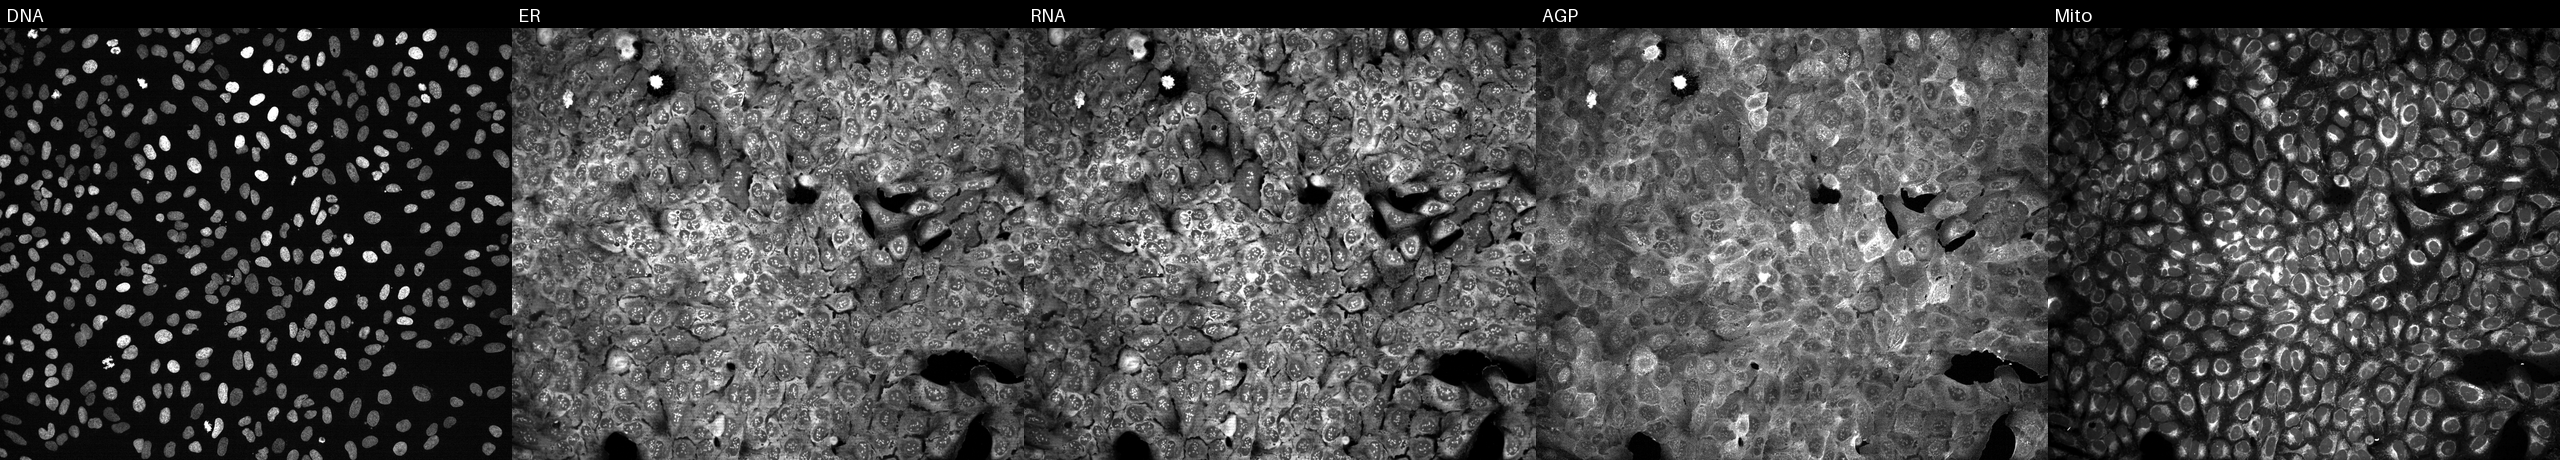
This image strip shows the five Cell Painting channels for a single field of U2OS cells CRISPR-edited to disrupt GNAI3. The five panels, left to right, show DNA (nuclei); ER (endoplasmic reticulum); RNA (nucleoli and cytoplasmic RNA); AGP (actin cytoskeleton, Golgi, and plasma membrane); Mito (mitochondria).